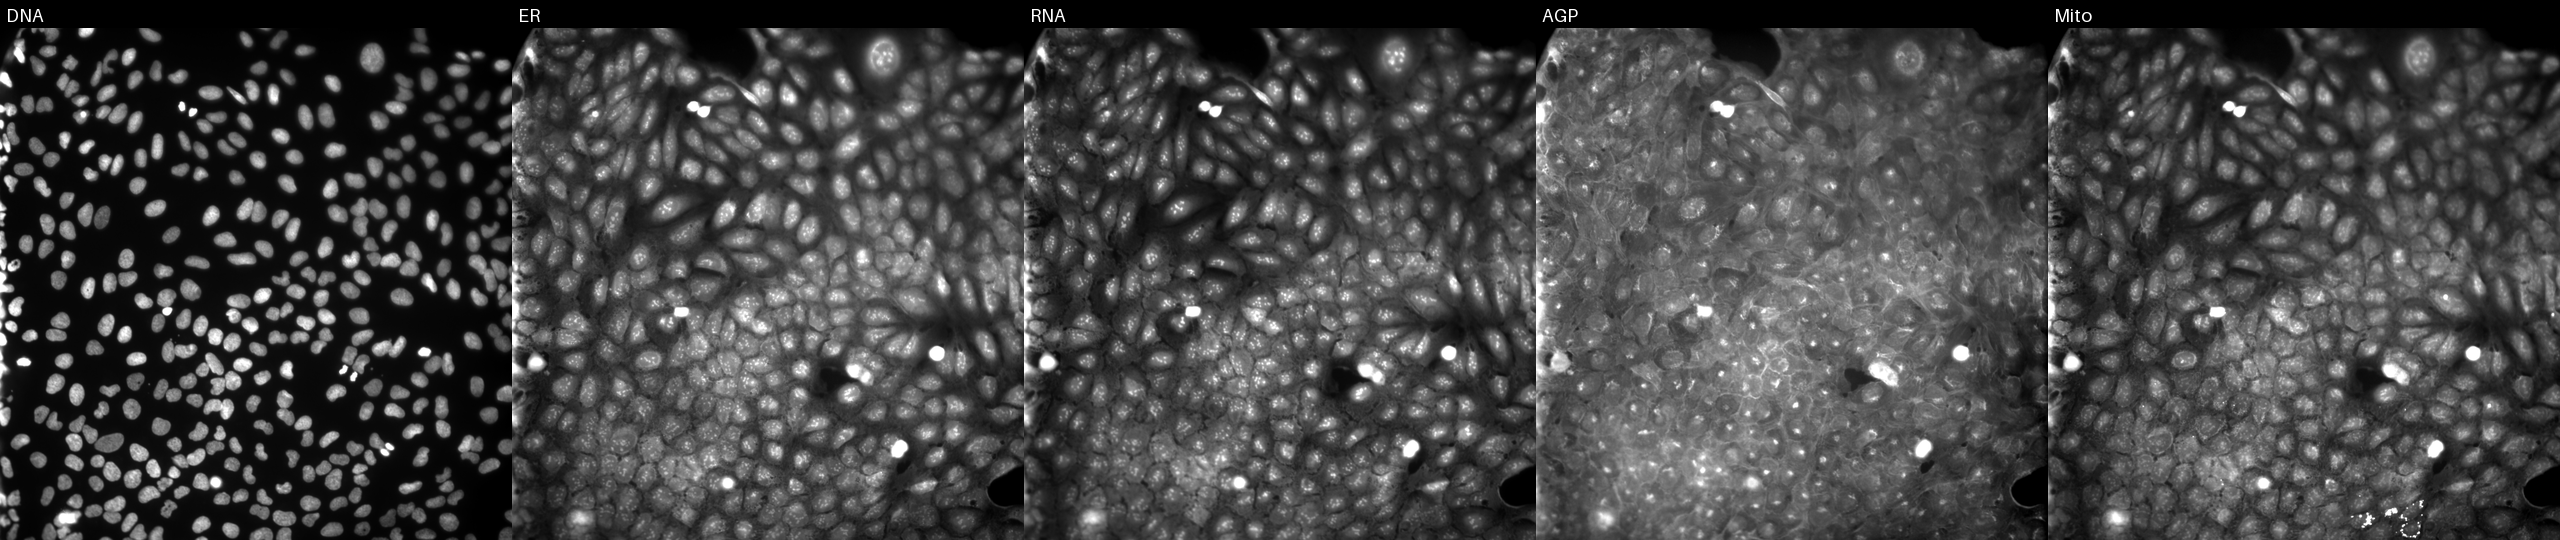
This image strip shows the five Cell Painting channels for a single field of U2OS cells perturbed with a small-molecule compound (InChIKey DLWRKMHURDDMQL-UHFFFAOYSA-N) (JUMP id JCP2022_016775). The five panels, left to right, show Hoechst 33342, concanavalin A, SYTO 14, phalloidin and WGA, MitoTracker. Source 9, plate GR00003382, well AD05.